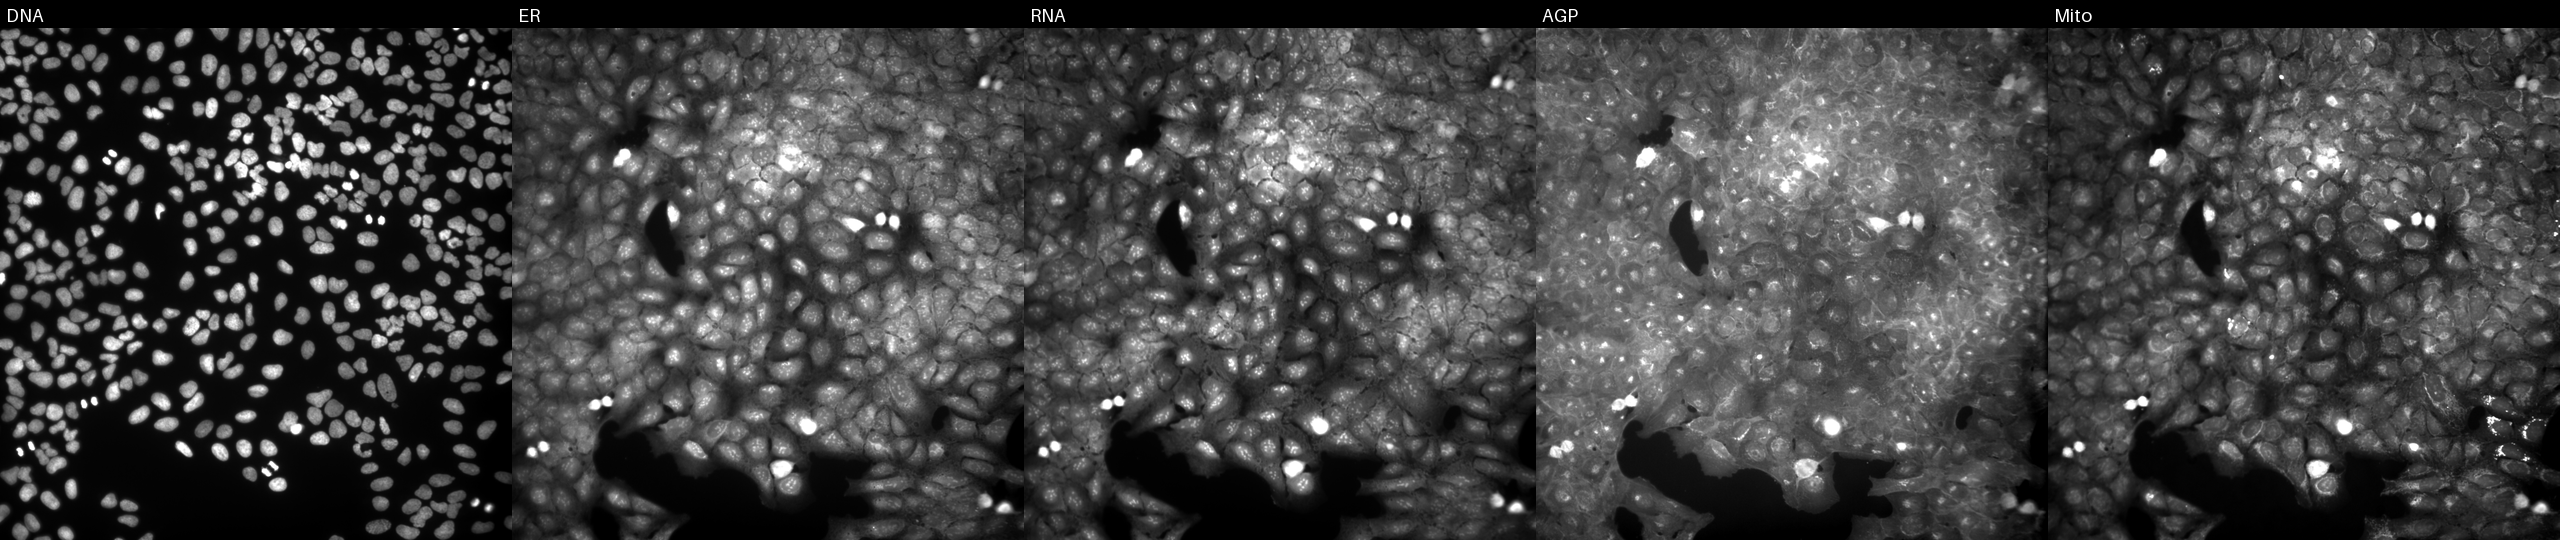
This image strip shows the five Cell Painting channels for a single field of U2OS cells perturbed with a small-molecule compound (JUMP id JCP2022_099154). Panels show, left to right, Hoechst 33342, concanavalin A, SYTO 14, phalloidin and WGA, MitoTracker.